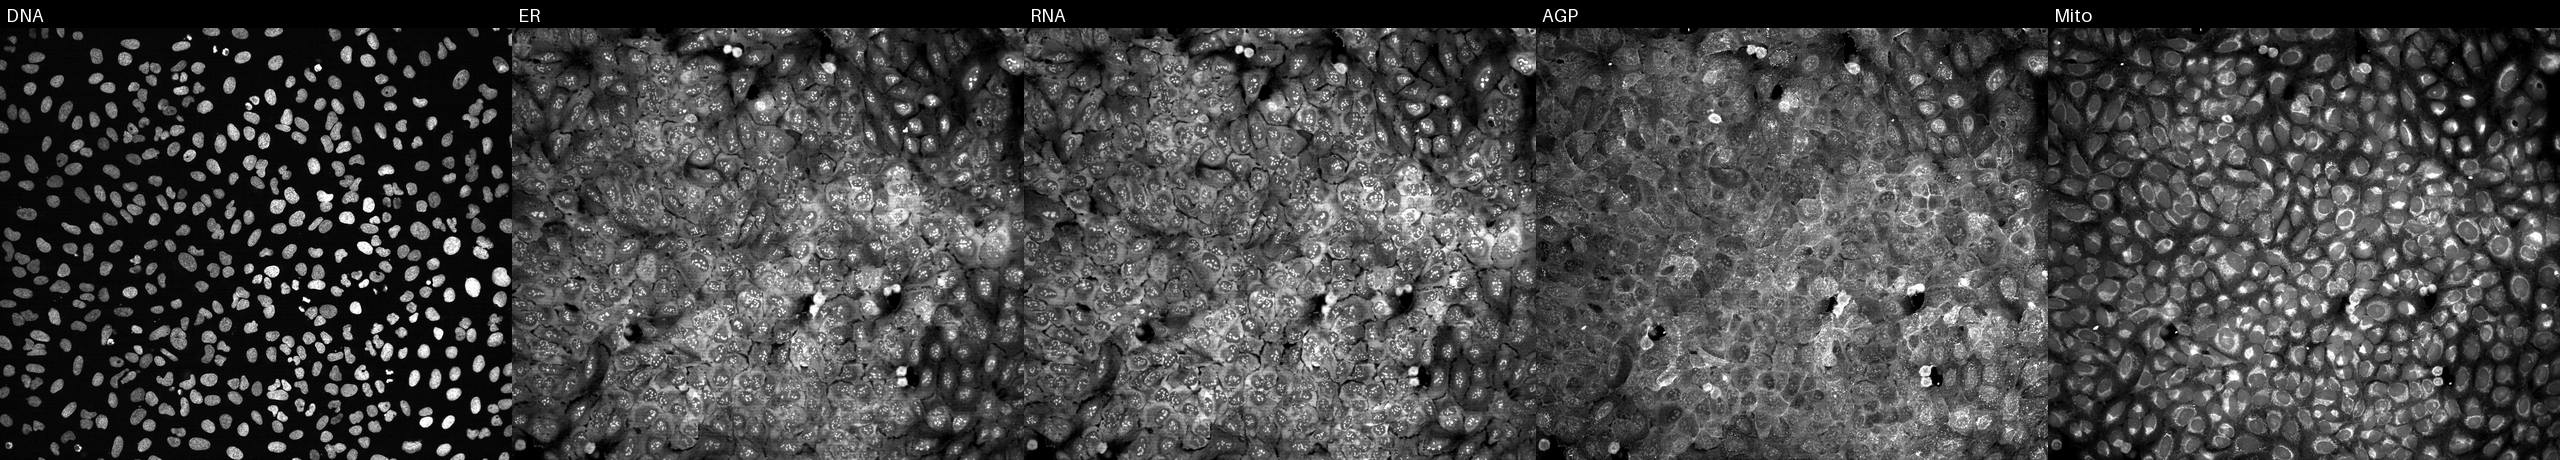
Five-channel Cell Painting image of U2OS cells CRISPR-edited to disrupt ANGPTL3. Channels (left→right): DNA, ER, RNA, AGP, and Mito.